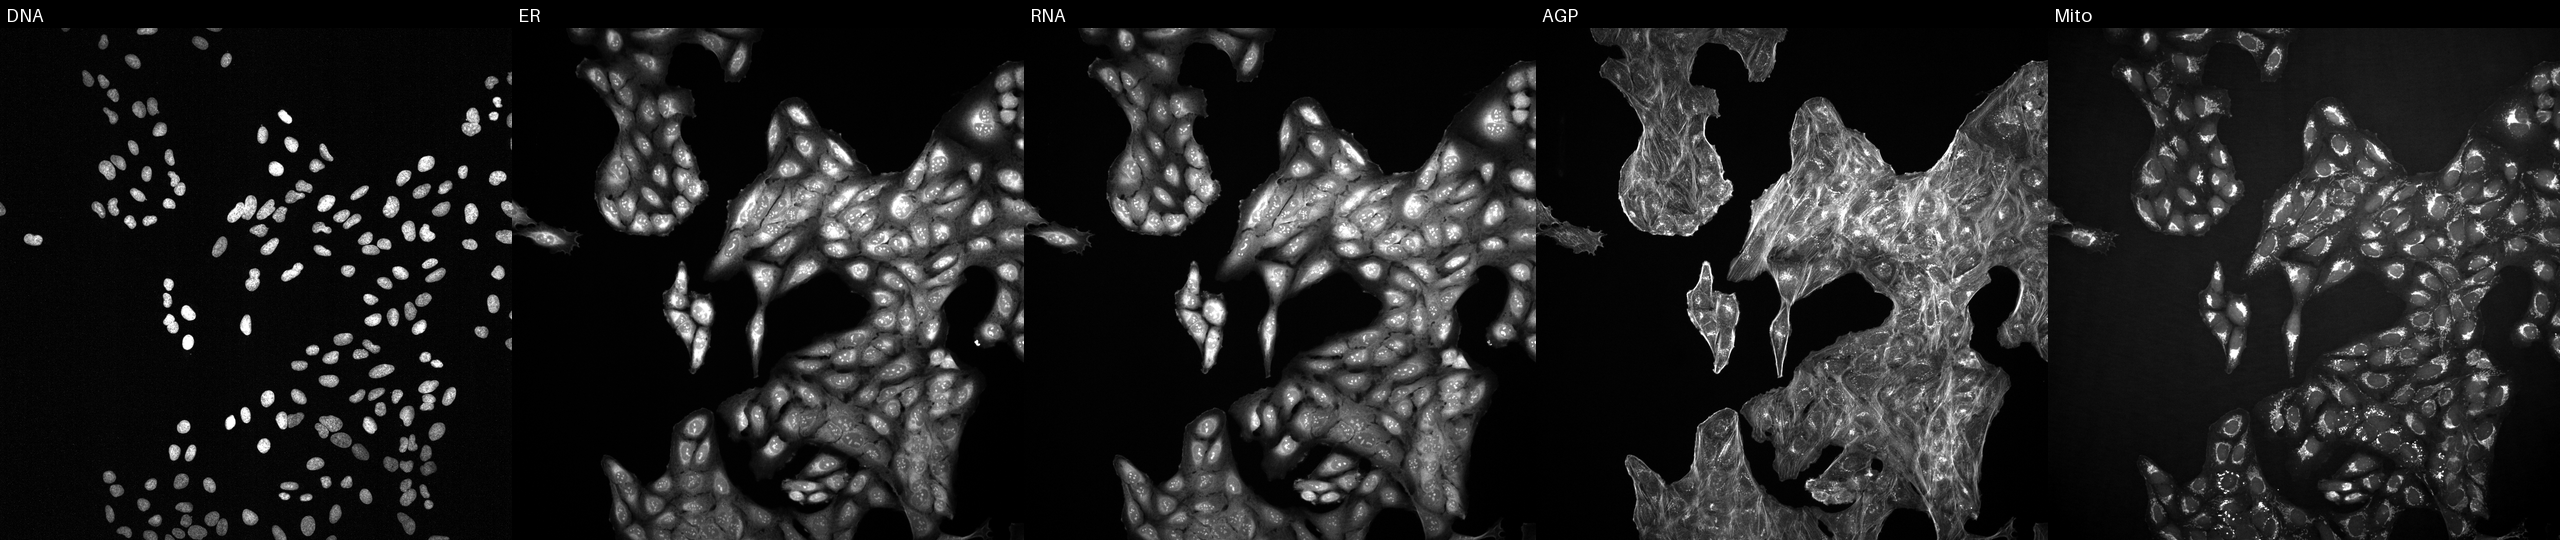
JUMP Cell Painting — TARGET2 plate. U2OS cells exposed to a small-molecule compound (InChIKey PIMZUZSSNYHVCU-UHFFFAOYSA-N). The five panels, left to right, show Hoechst 33342, concanavalin A, SYTO 14, phalloidin and WGA, MitoTracker.